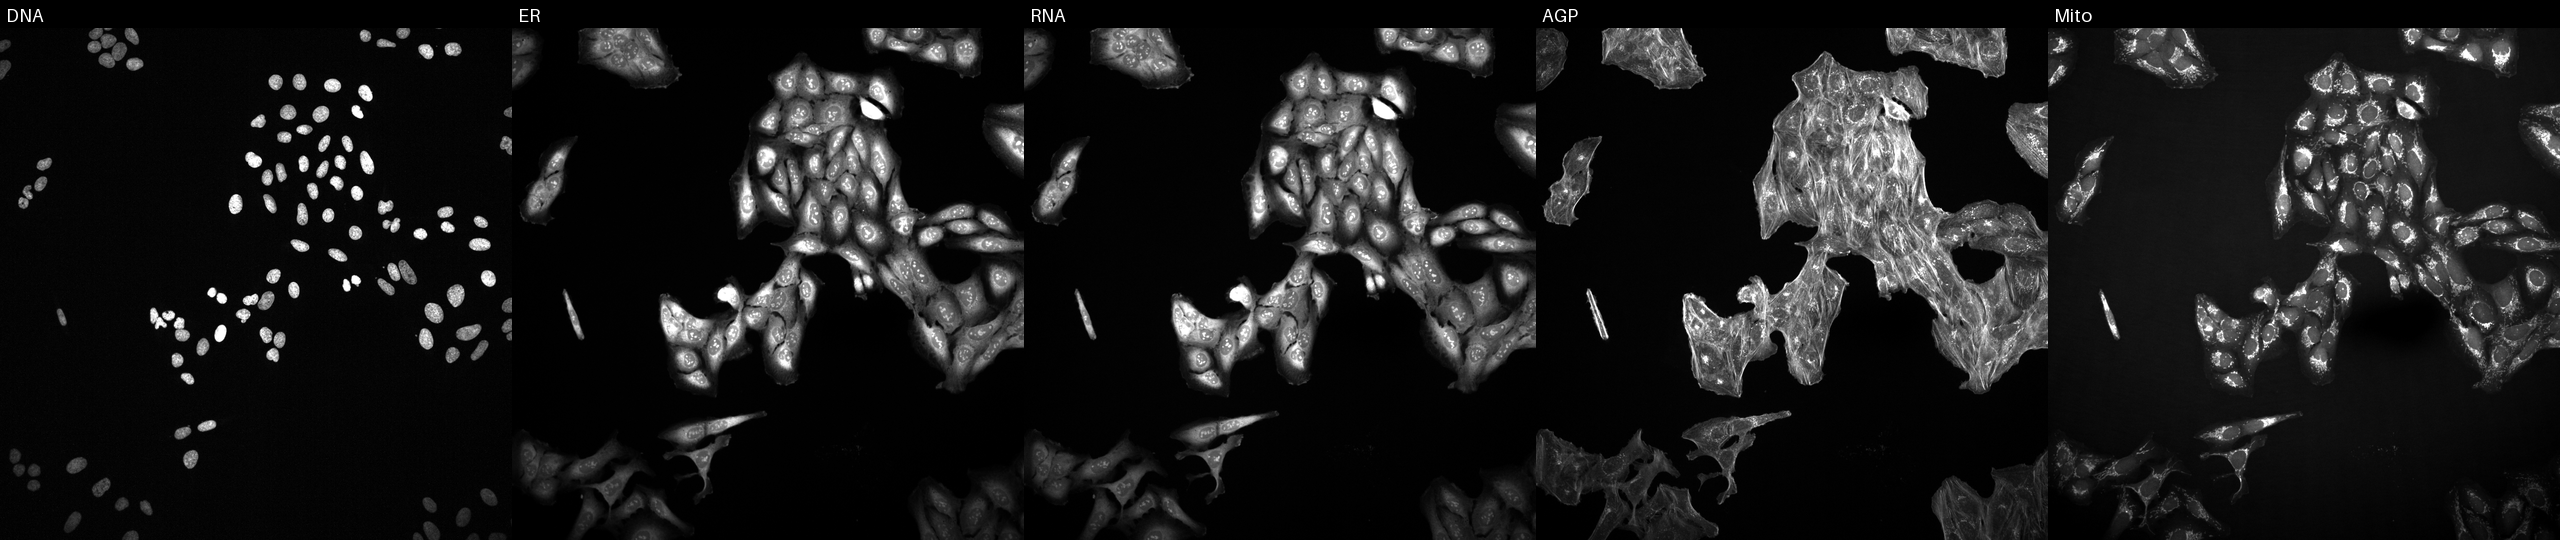
U2OS cells, Cell Painting assay, exposed to a small-molecule compound (InChIKey RNSLRQNDXRSASX-UHFFFAOYSA-N) [SMILES: Cc1nn(C)c2[nH]c(=NNC(=O)N=c3cc(Cl)[nH]c(Cl)c3)cc(C(C)C)c12] (JUMP id JCP2022_079562). From left to right: DNA (nuclei); ER (endoplasmic reticulum); RNA (nucleoli and cytoplasmic RNA); AGP (actin cytoskeleton, Golgi, and plasma membrane); Mito (mitochondria). Each panel is percentile-stretched 16-bit fluorescence. Source 2, plate 1053597936, well A15.